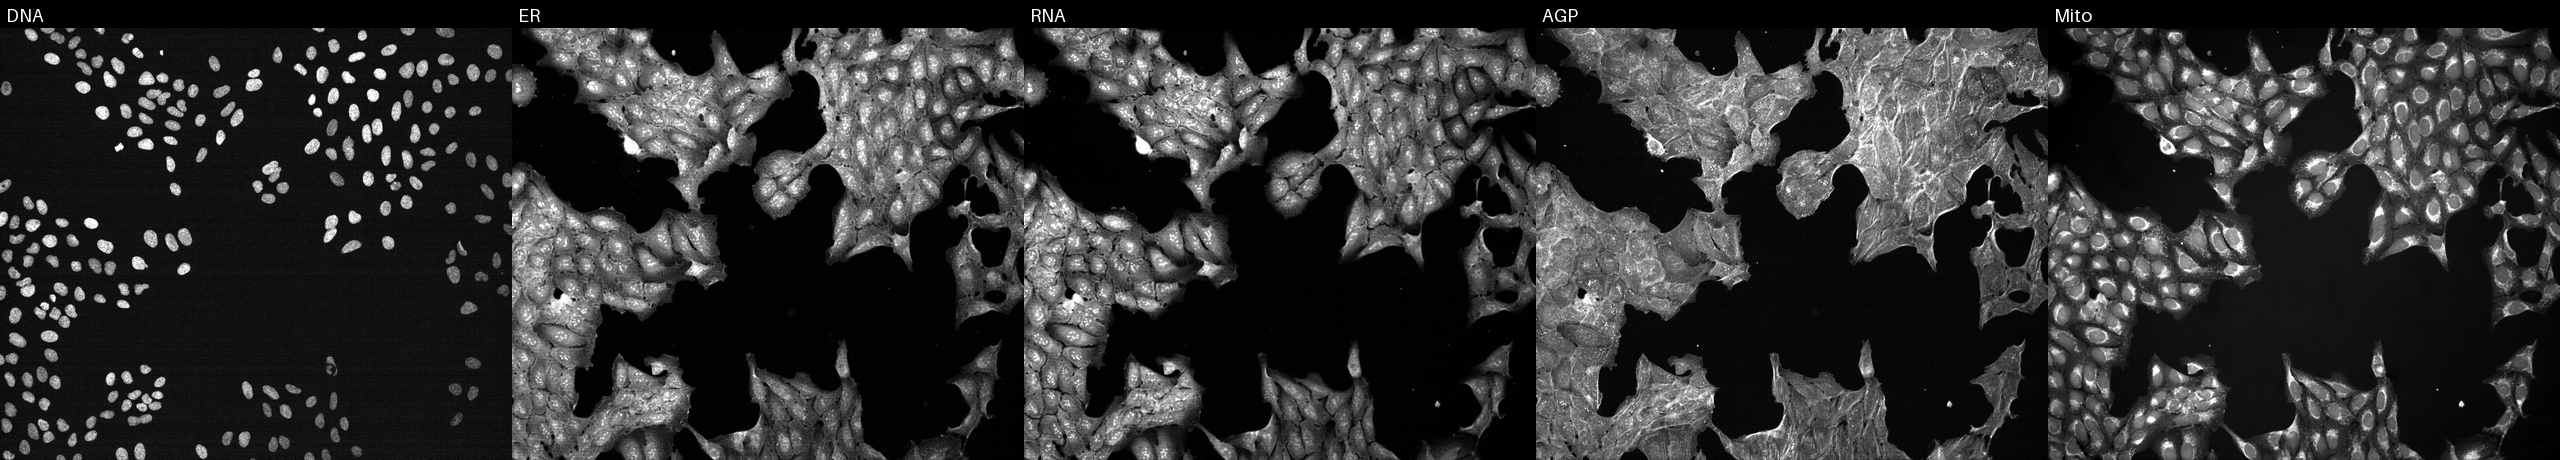
JUMP Cell Painting — TARGET2 plate. U2OS cells exposed to DMSO alone as a negative control. From left to right: Hoechst 33342, concanavalin A, SYTO 14, phalloidin and WGA, MitoTracker. Source 7, plate CP3-SC1-25, well K24.